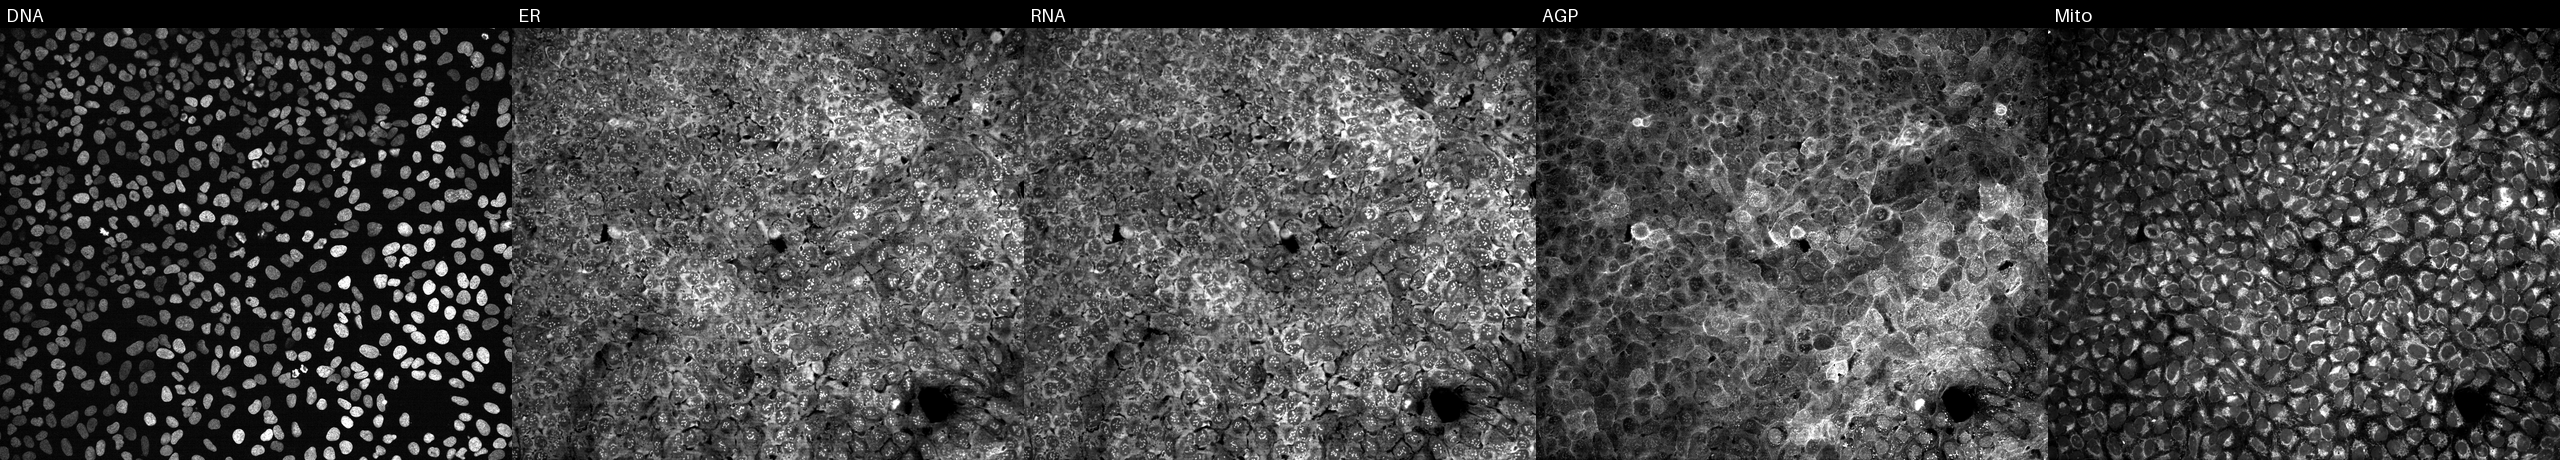
High-content fluorescence microscopy (Cell Painting). Cell line: U2OS. Perturbation: exposed to the positive-control compound dexamethasone. Channels (left→right): DNA (nuclei); ER (endoplasmic reticulum); RNA (nucleoli and cytoplasmic RNA); AGP (actin cytoskeleton, Golgi, and plasma membrane); Mito (mitochondria). Source 13, plate CP-CC9-R4-04, well C01.